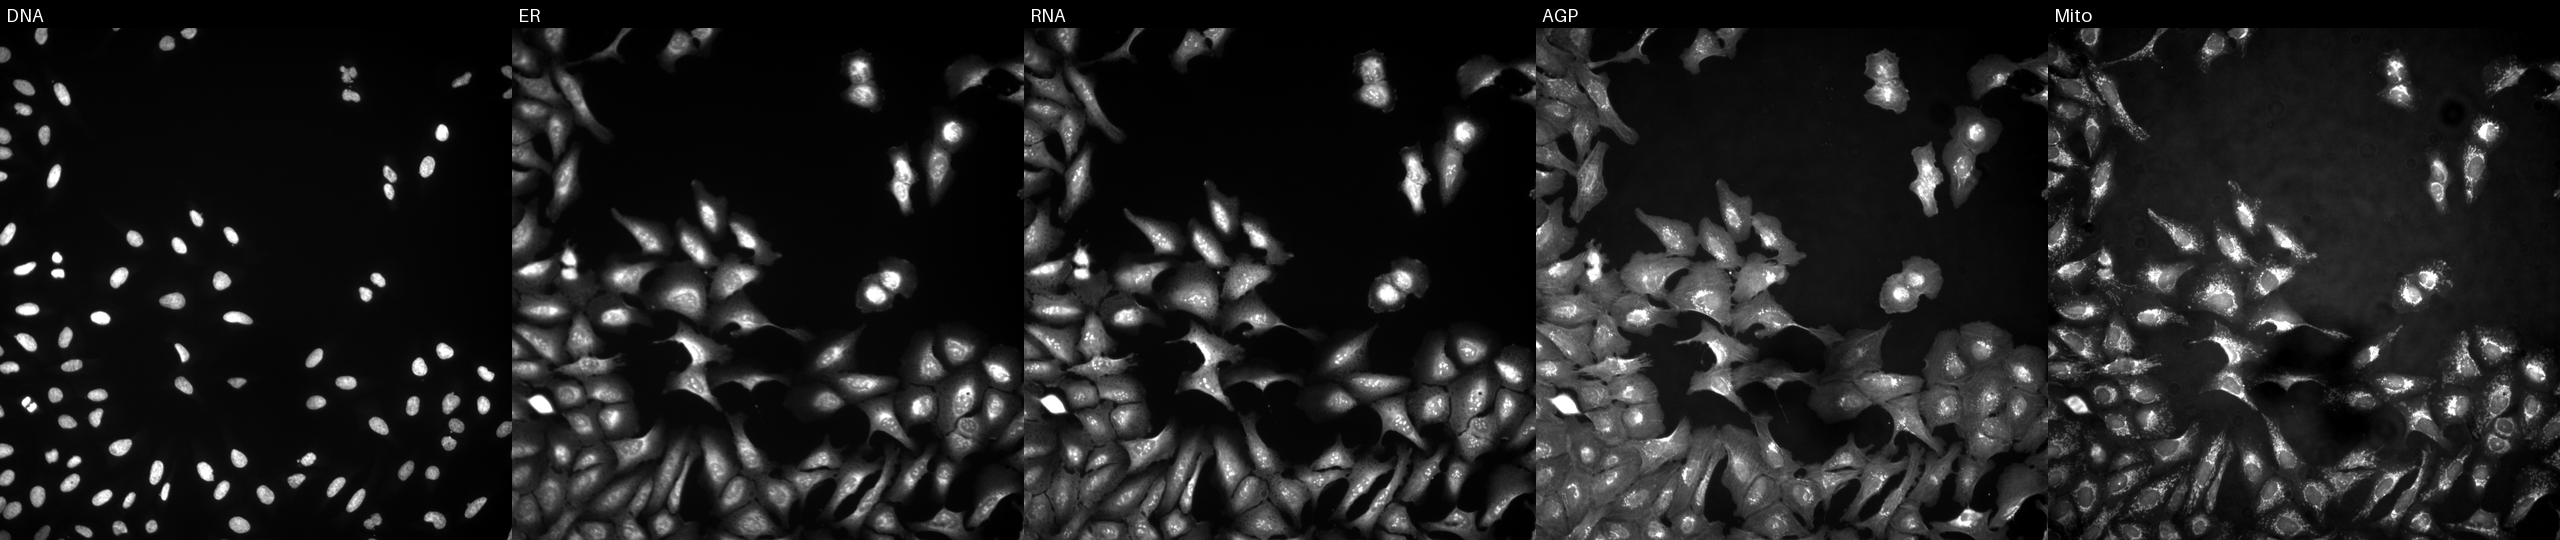
High-content fluorescence microscopy (Cell Painting). Cell line: U2OS. Perturbation: overexpressing MAP10 via ORF transduction. Channels (left→right): Hoechst 33342, concanavalin A, SYTO 14, phalloidin and WGA, MitoTracker. Source 4, plate BR00124790, well H02.